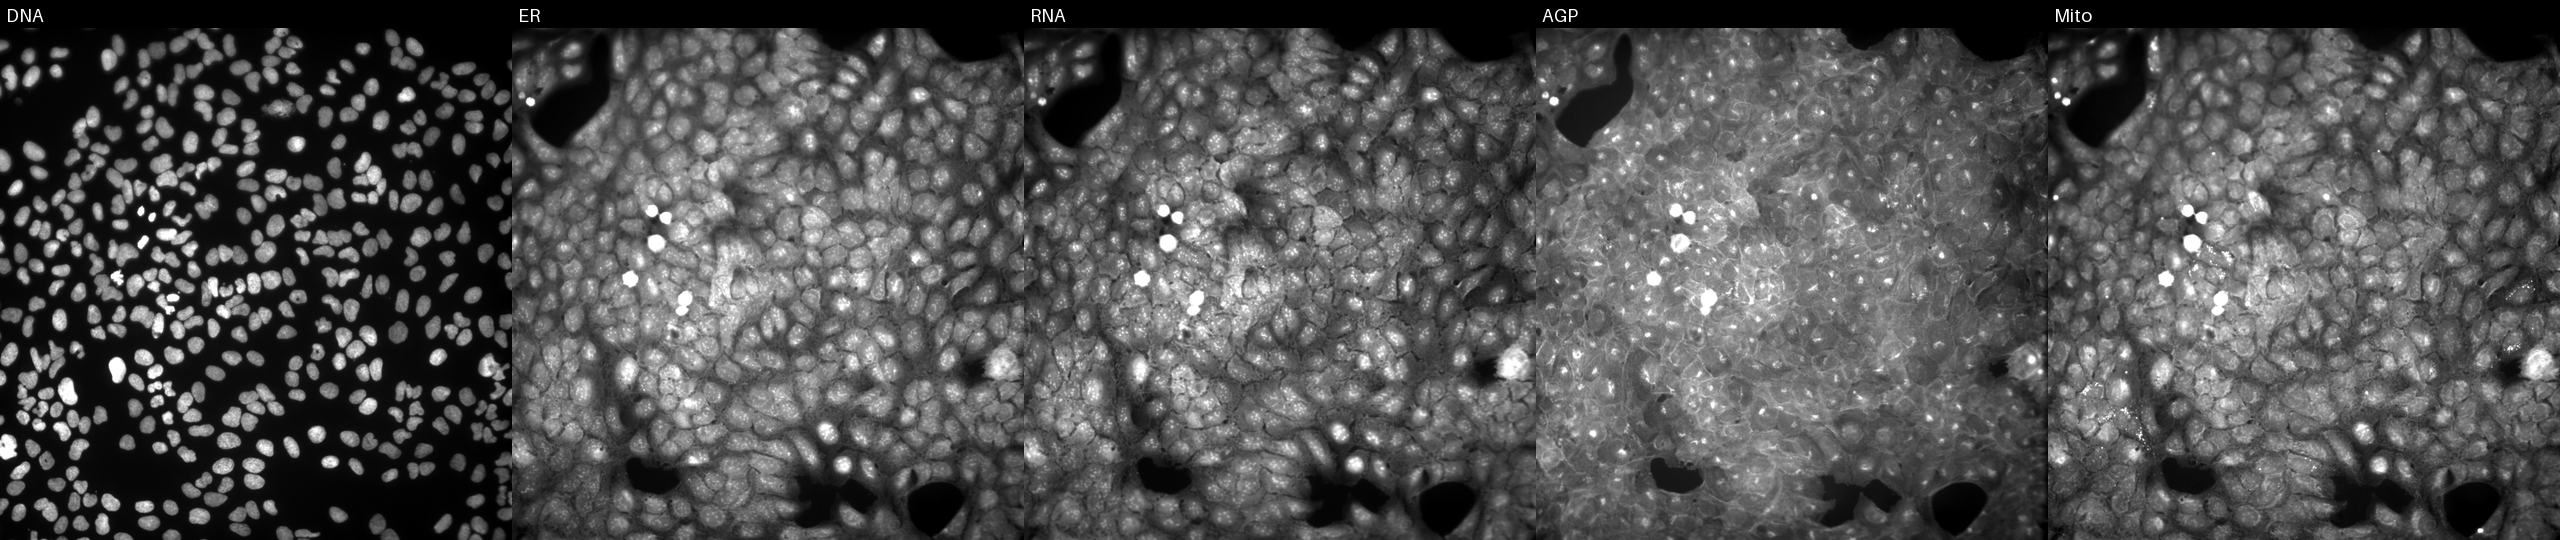
JUMP Cell Painting — COMPOUND plate. U2OS cells exposed to the positive-control compound quinidine. Panels show, left to right, Hoechst 33342, concanavalin A, SYTO 14, phalloidin and WGA, MitoTracker. Source 9, plate GR00003381, well AE48.